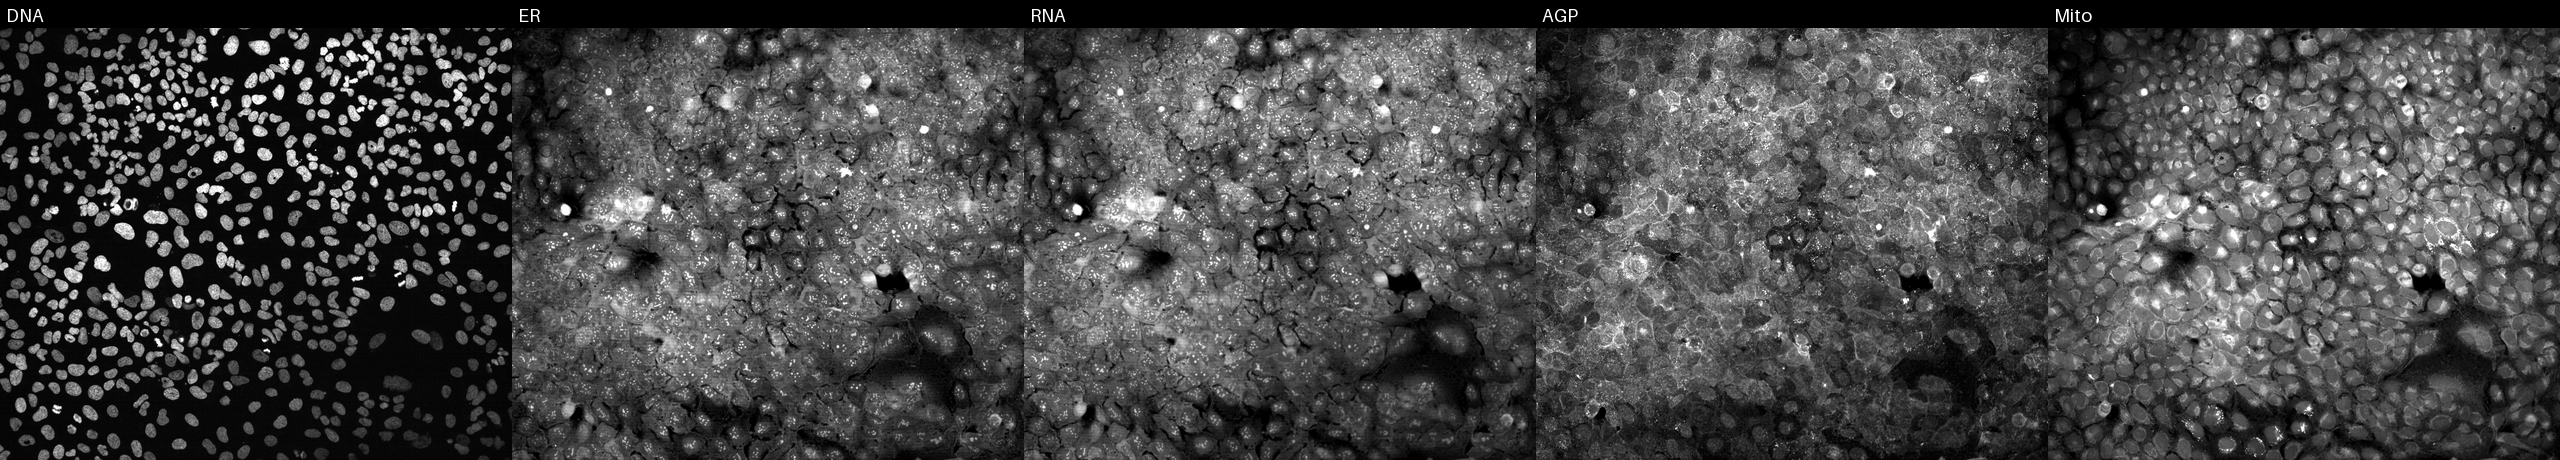
JUMP Cell Painting — CRISPR plate. U2OS cells CRISPR-edited to disrupt MGAT4C (JUMP id JCP2022_804163). From left to right: DNA (nuclei); ER (endoplasmic reticulum); RNA (nucleoli and cytoplasmic RNA); AGP (actin cytoskeleton, Golgi, and plasma membrane); Mito (mitochondria). Source 13, plate CP-CC9-R1-01, well N19.